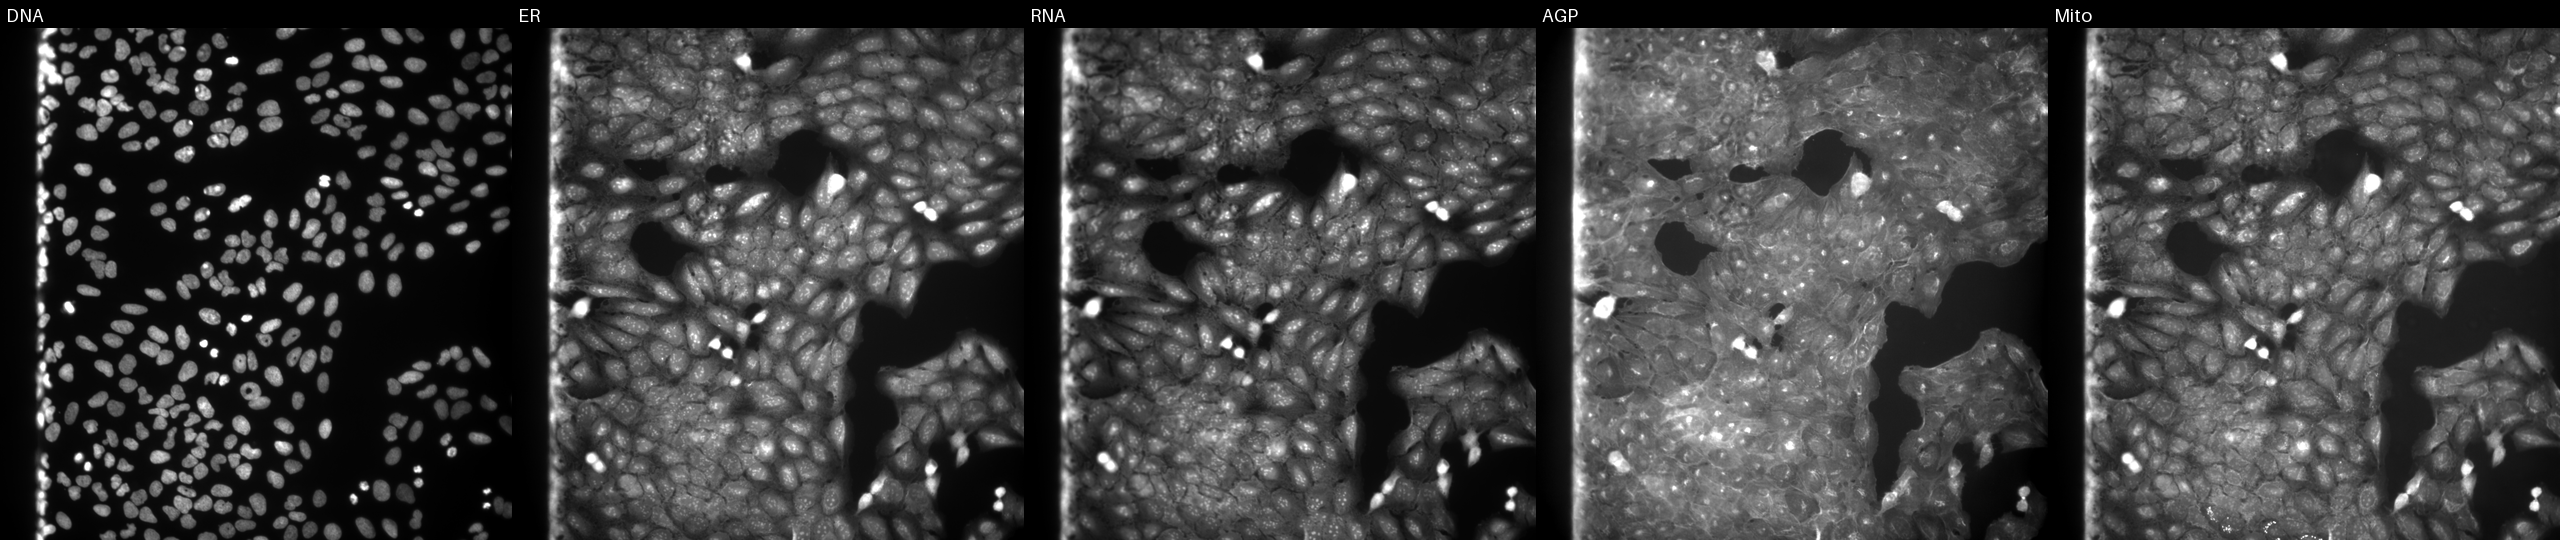
High-content fluorescence microscopy (Cell Painting). Cell line: U2OS. Perturbation: exposed to a small-molecule compound (InChIKey TXUJAPDGRKOFJY-UHFFFAOYSA-N). The five panels, left to right, show Hoechst 33342, concanavalin A, SYTO 14, phalloidin and WGA, MitoTracker.